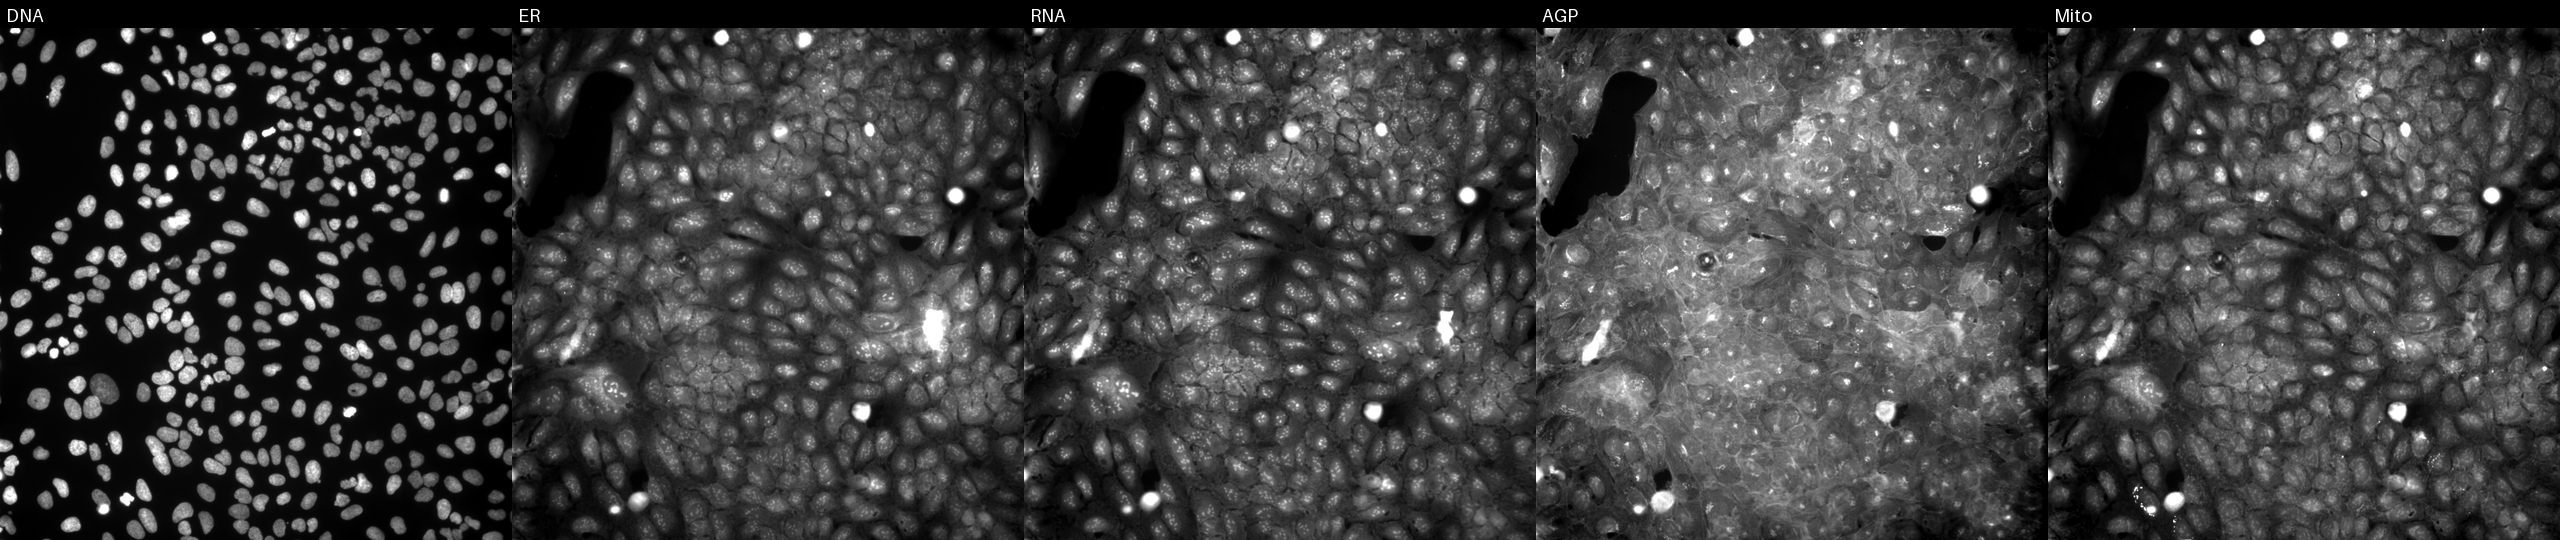
Panels show, left to right, DNA, ER, RNA, AGP, and Mito. U2OS osteosarcoma cells treated with DMSO vehicle only (negative control). Cell Painting assay, JUMP-CP dataset. Source 9, plate GR00003381, well C26.